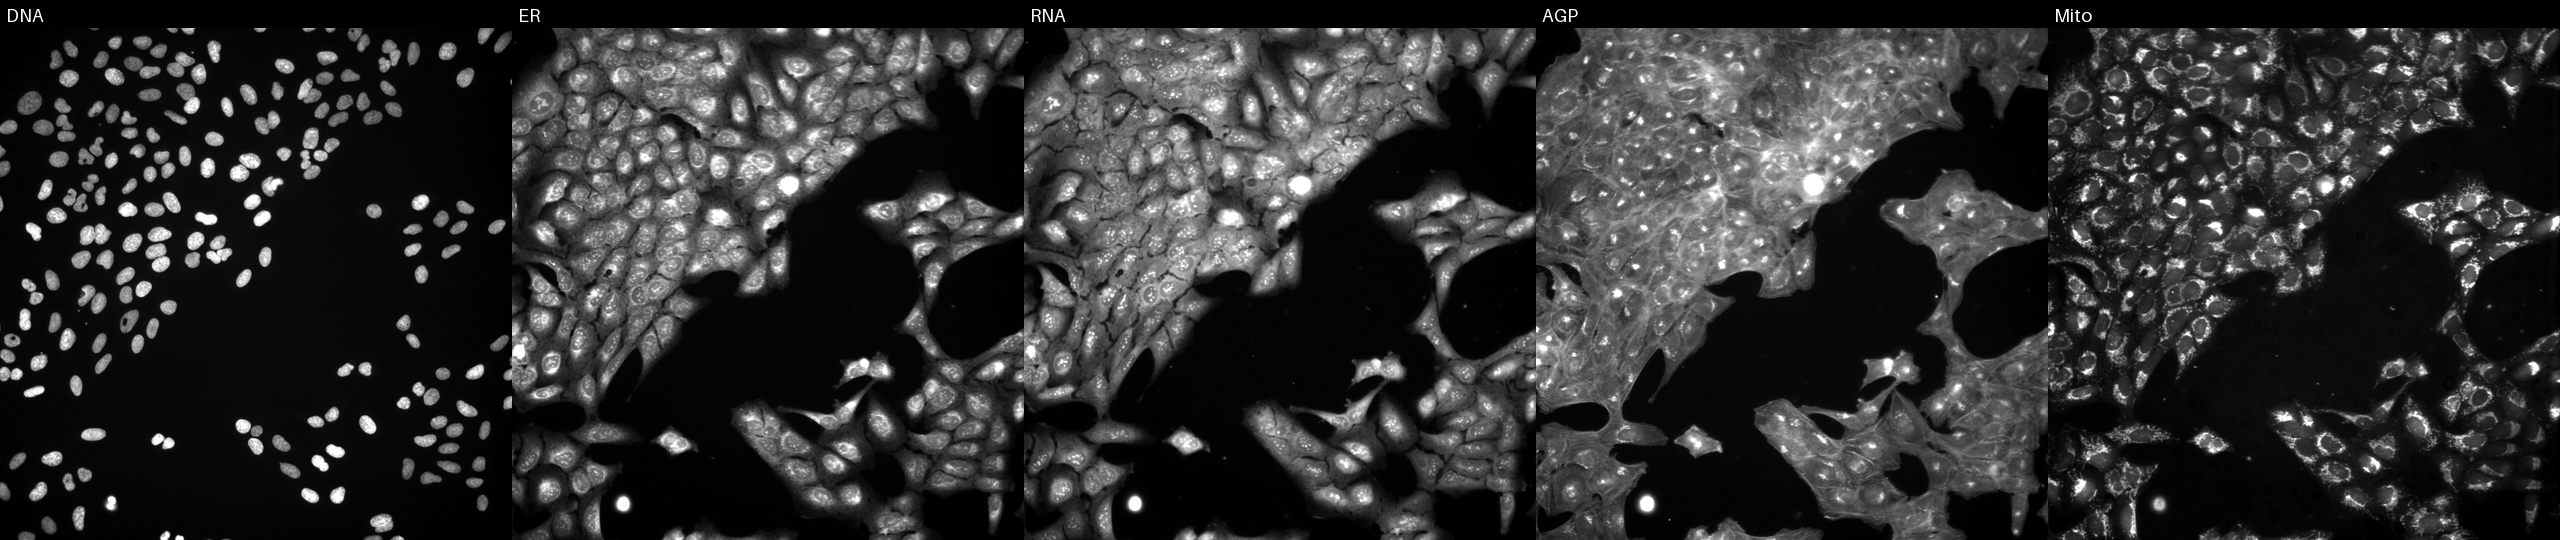
JUMP Cell Painting — COMPOUND plate. U2OS cells exposed to a small-molecule compound (InChIKey WCAWXUAMDOWILV-UHFFFAOYSA-N) (JUMP id JCP2022_097790). Panels show, left to right, DNA, ER, RNA, AGP, and Mito. Source 3, plate BR5867b3, well J22.